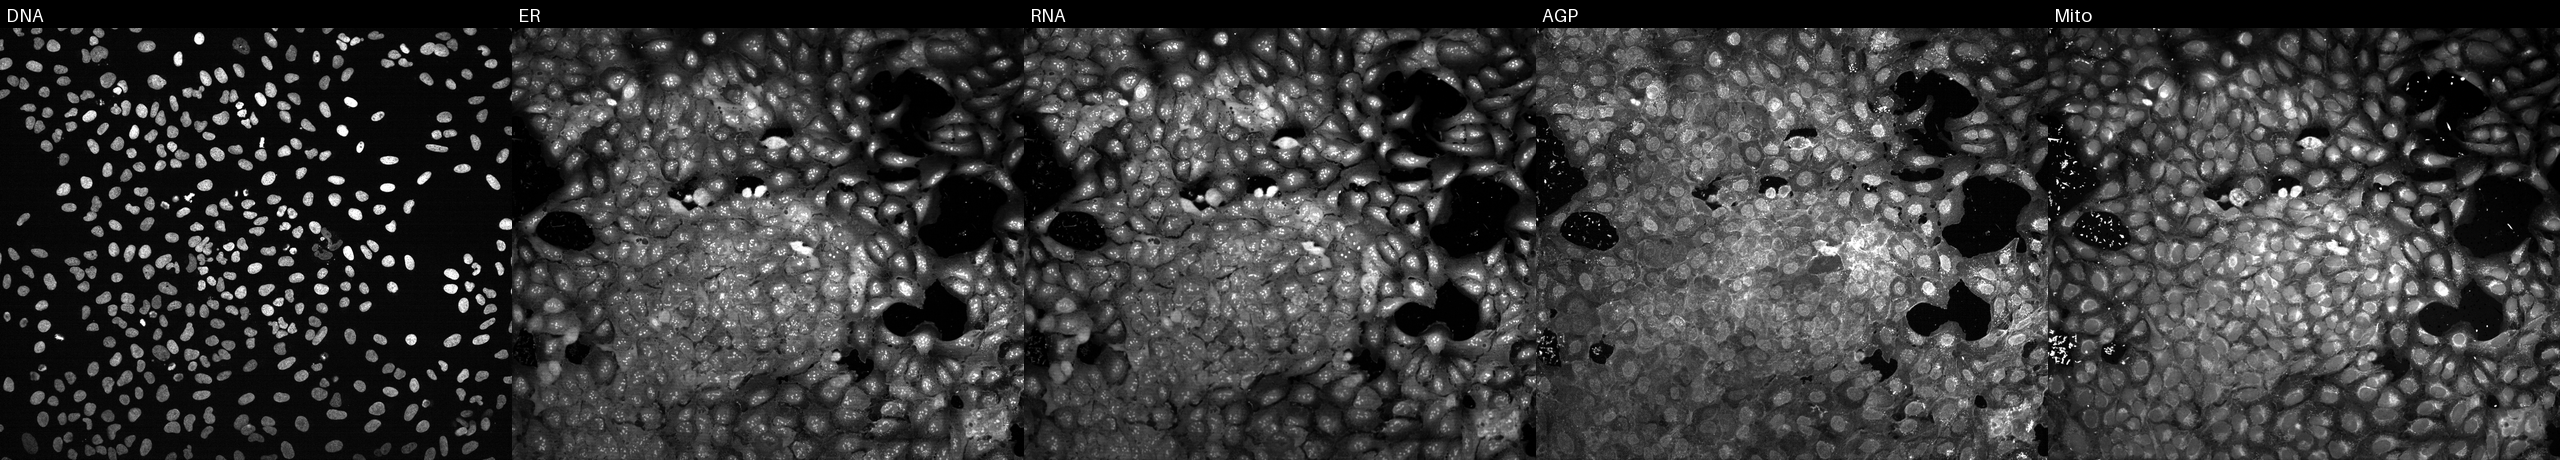
This image strip shows the five Cell Painting channels for a single field of U2OS cells with a non-targeting CRISPR guide (negative control). Panels show, left to right, DNA (nuclei); ER (endoplasmic reticulum); RNA (nucleoli and cytoplasmic RNA); AGP (actin cytoskeleton, Golgi, and plasma membrane); Mito (mitochondria).